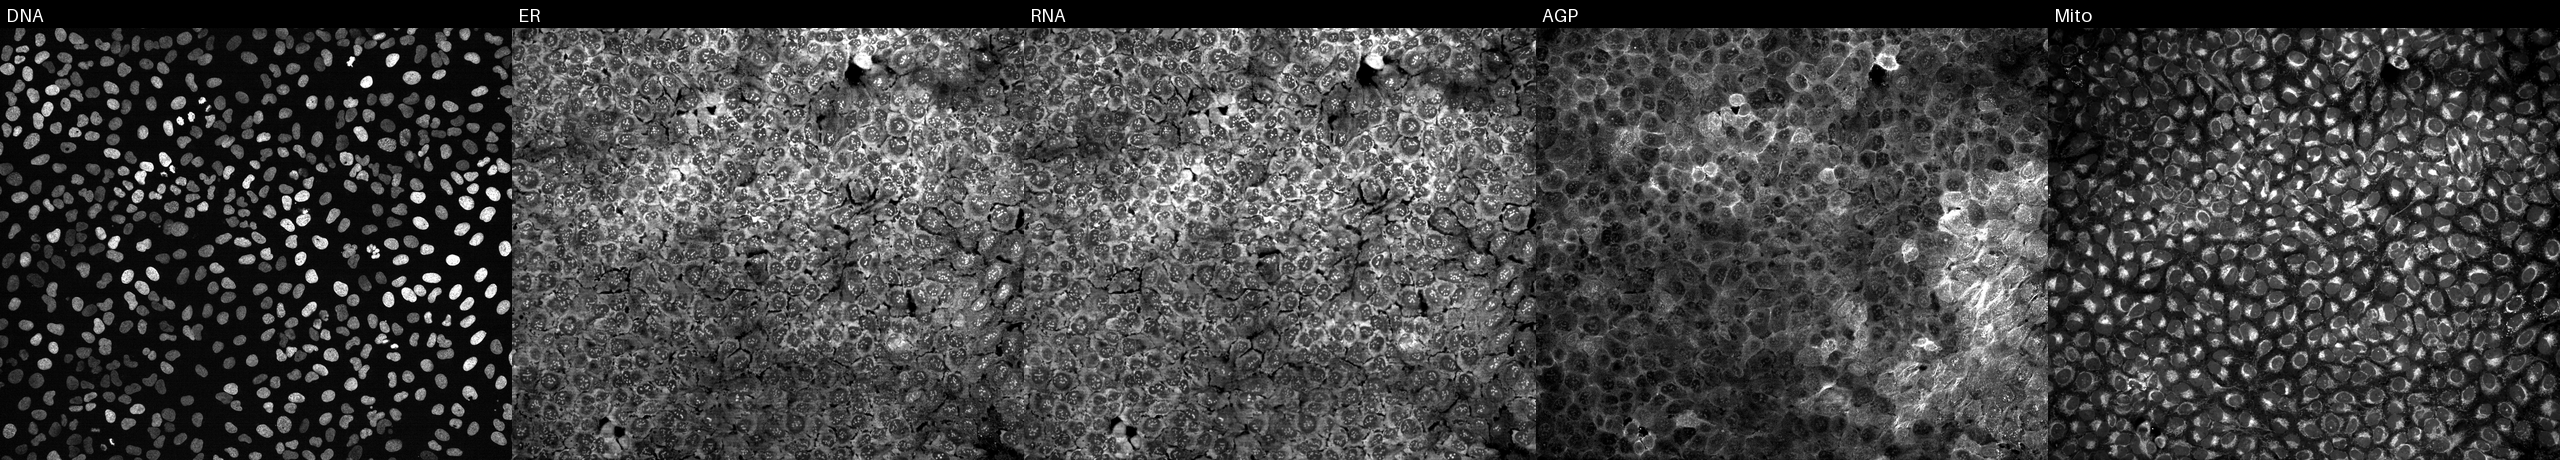
High-content fluorescence microscopy (Cell Painting). Cell line: U2OS. Perturbation: with no CRISPR guide (negative control) (JUMP id JCP2022_800001). From left to right: Hoechst 33342, concanavalin A, SYTO 14, phalloidin and WGA, MitoTracker.